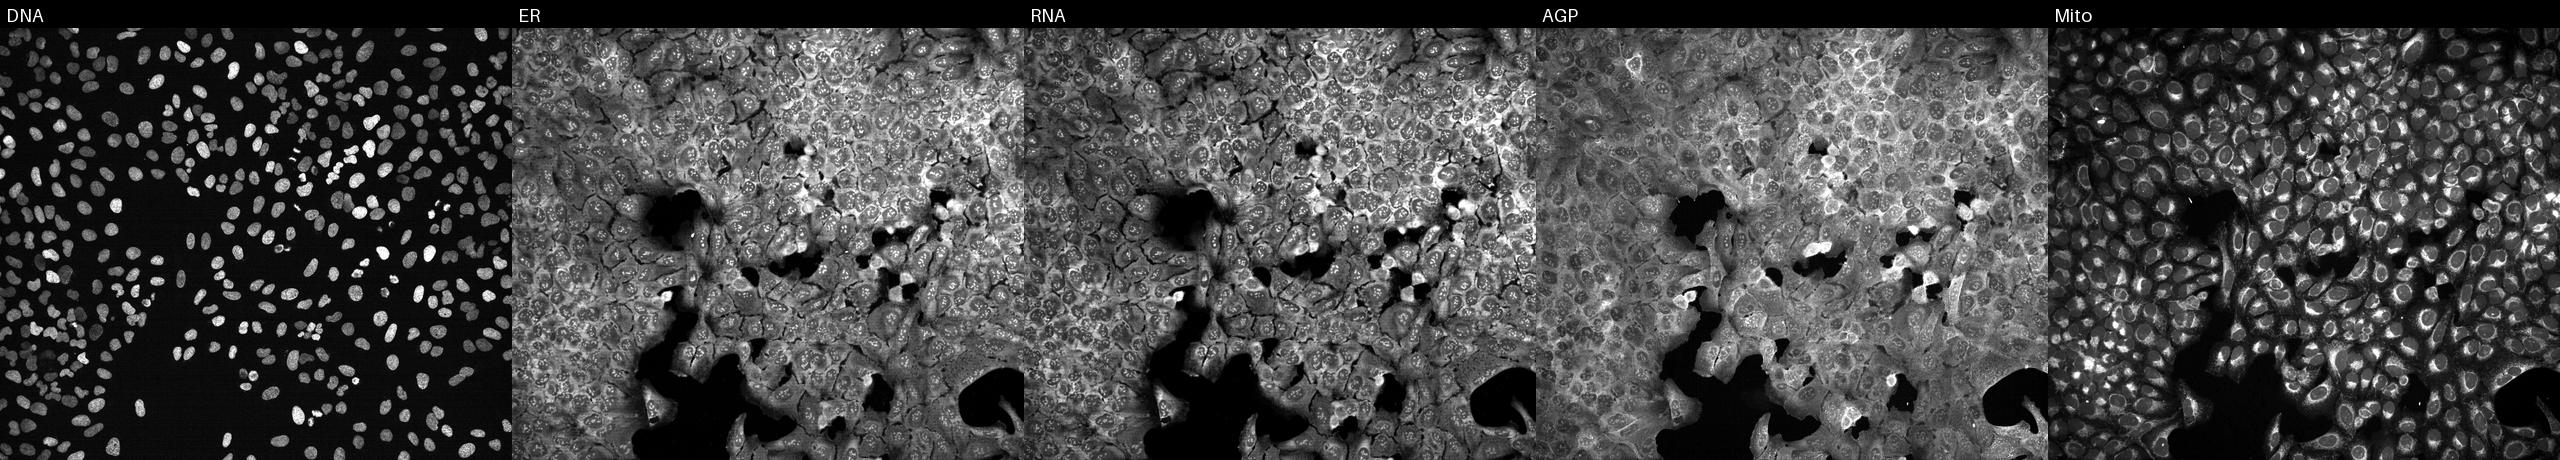
This image strip shows the five Cell Painting channels for a single field of U2OS cells following CRISPR knockout of HS3ST6. The five panels, left to right, show Hoechst 33342, concanavalin A, SYTO 14, phalloidin and WGA, MitoTracker.